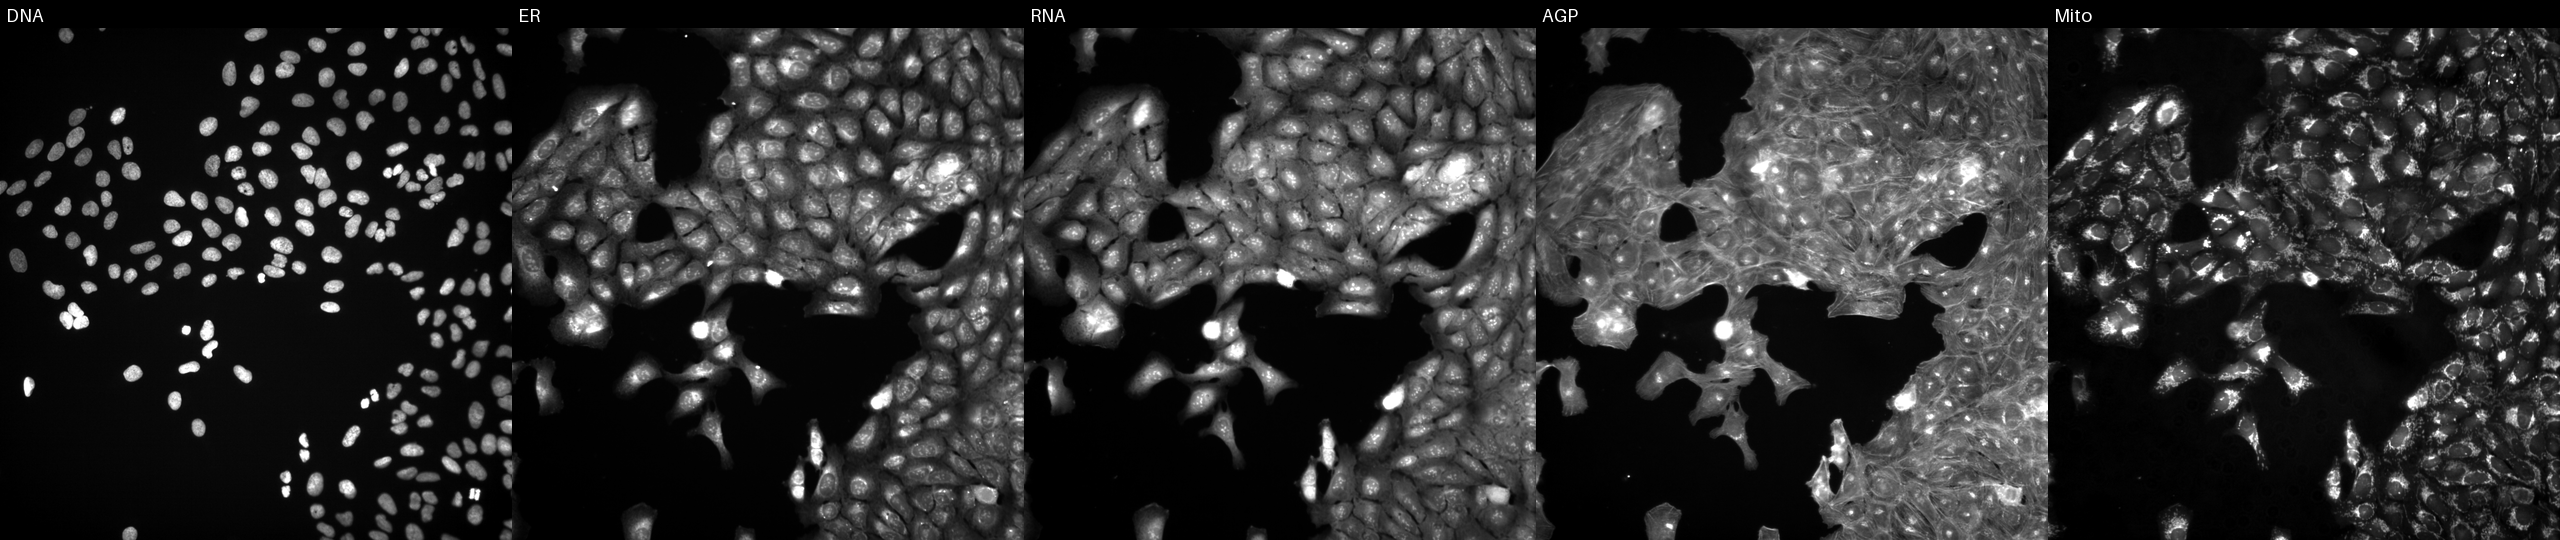
High-content fluorescence microscopy (Cell Painting). Cell line: U2OS. Perturbation: treated with a small-molecule compound (InChIKey NEMHKCNXXRQYRF-UHFFFAOYSA-N). Channels (left→right): Hoechst 33342, concanavalin A, SYTO 14, phalloidin and WGA, MitoTracker. Source 3, plate JCPQC053, well M24.